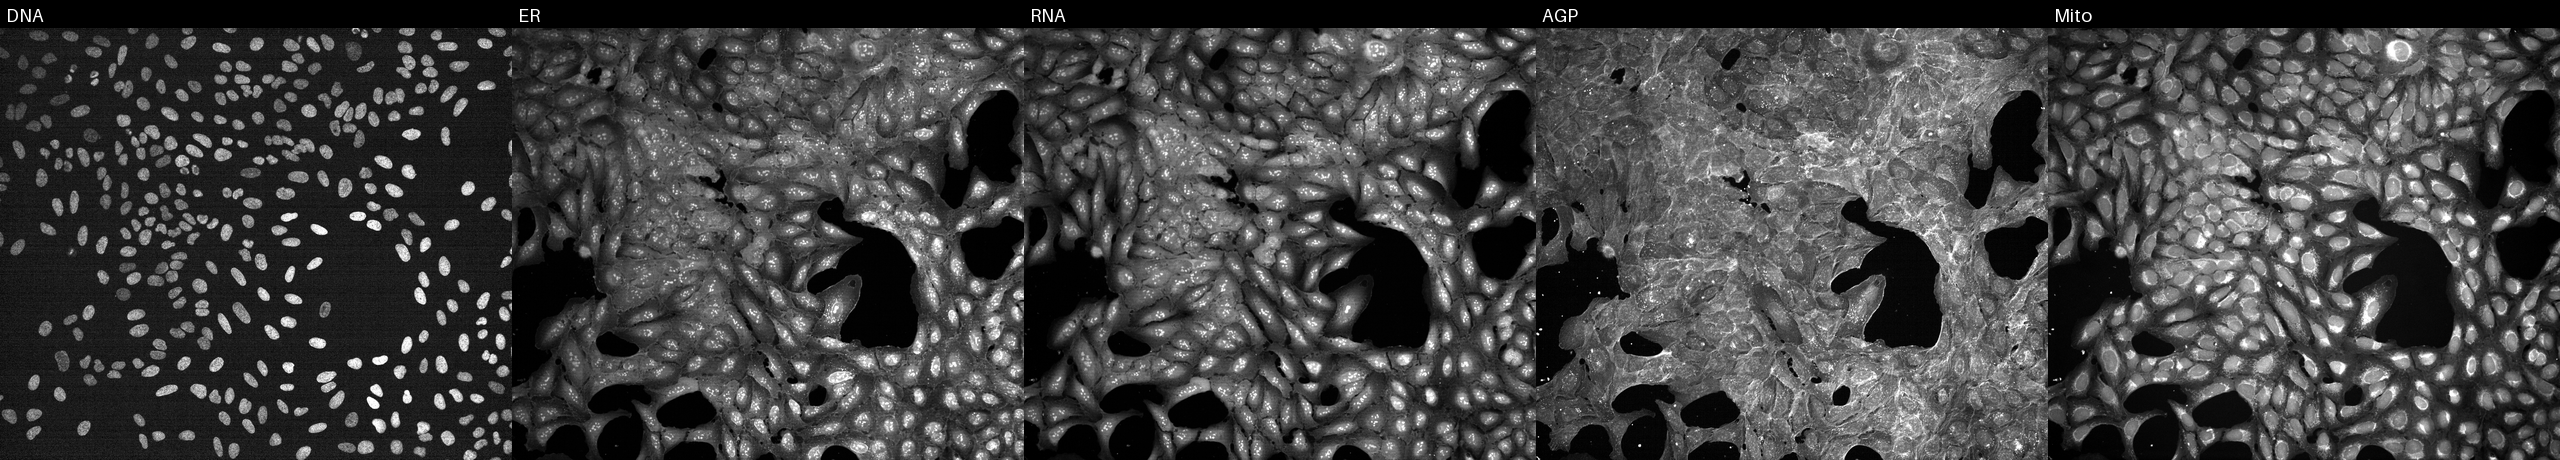
U2OS cells, Cell Painting assay, exposed to a small-molecule compound (JUMP id JCP2022_113779). Channels (left→right): Hoechst 33342, concanavalin A, SYTO 14, phalloidin and WGA, MitoTracker. Each panel is percentile-stretched 16-bit fluorescence. Source 7, plate CP1-SC1-25, well D01.